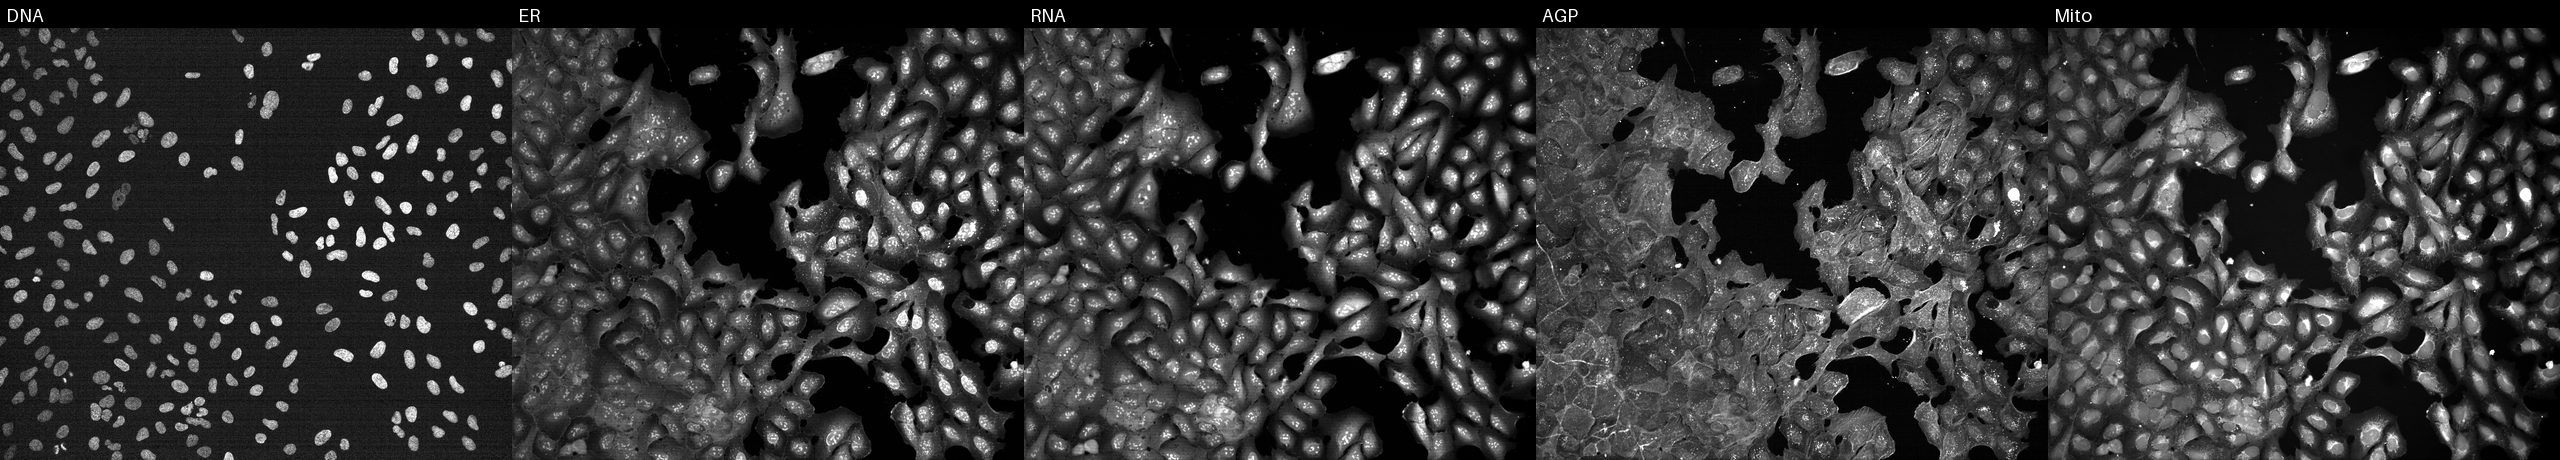
U2OS cells, Cell Painting assay, exposed to a small-molecule compound (InChIKey QQGWEXFLMJGCAL-UHFFFAOYSA-N) [SMILES: Cc1ccc(Sc2cncc3sc(C(N)=O)cc23)cc1]. Panels show, left to right, Hoechst 33342, concanavalin A, SYTO 14, phalloidin and WGA, MitoTracker. Each panel is percentile-stretched 16-bit fluorescence.